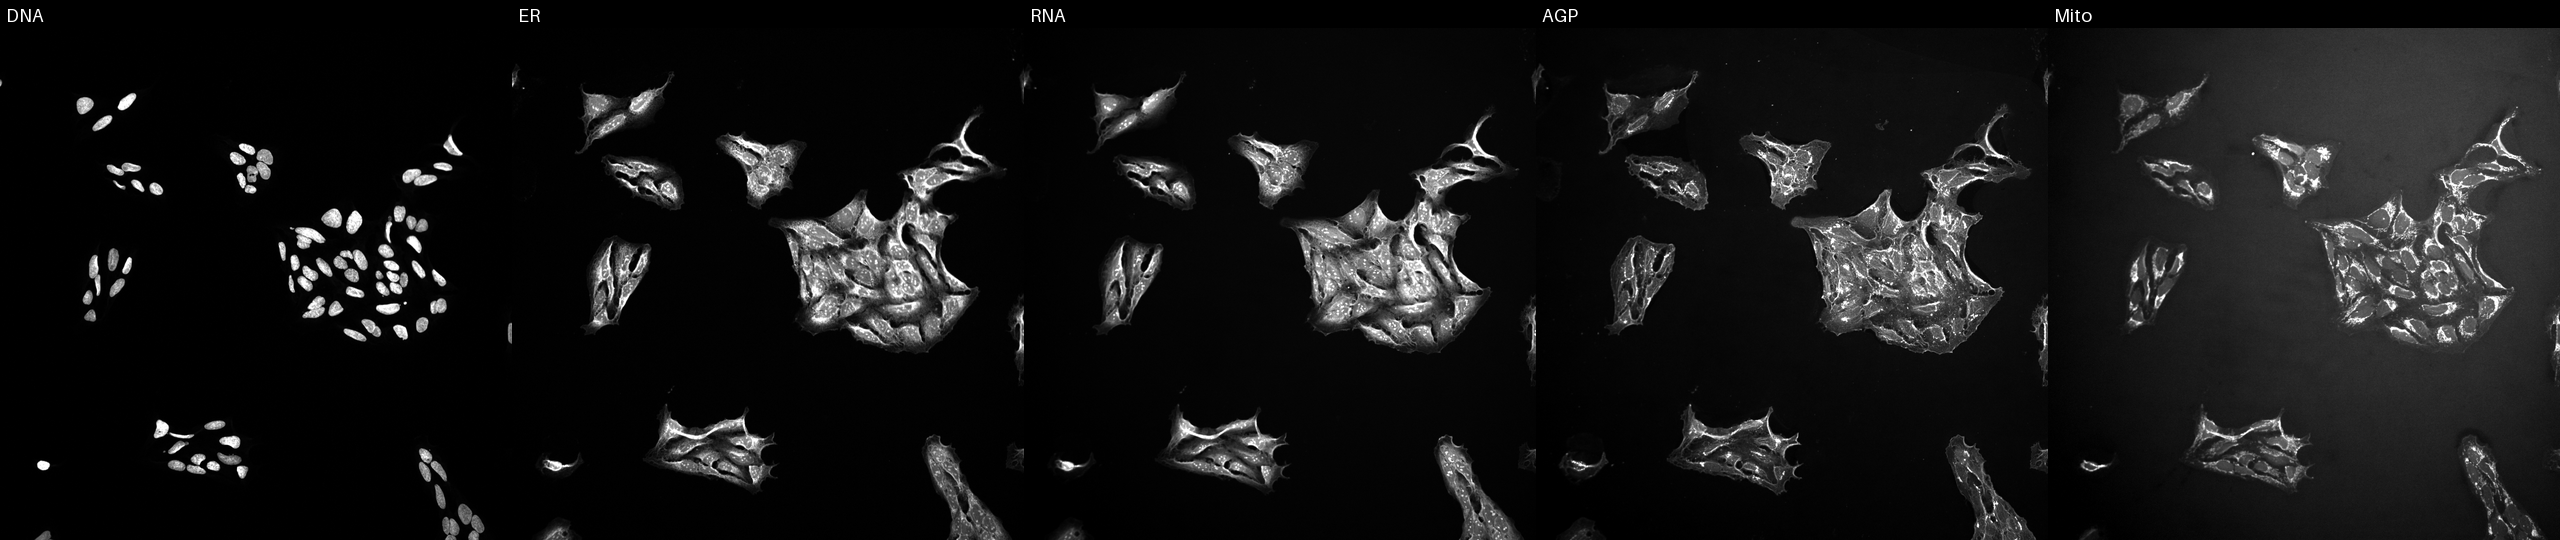
The five panels, left to right, show Hoechst 33342, concanavalin A, SYTO 14, phalloidin and WGA, MitoTracker. U2OS osteosarcoma cells treated with a small-molecule compound (InChIKey ZWVZORIKUNOTCS-UHFFFAOYSA-N) [SMILES: Cc1cc(N2CCOCC2)cc2[nH]c(-c3c(NCC(O)c4cccc(Cl)c4)cc[nH]c3=O)nc12]. Cell Painting assay, JUMP-CP dataset.